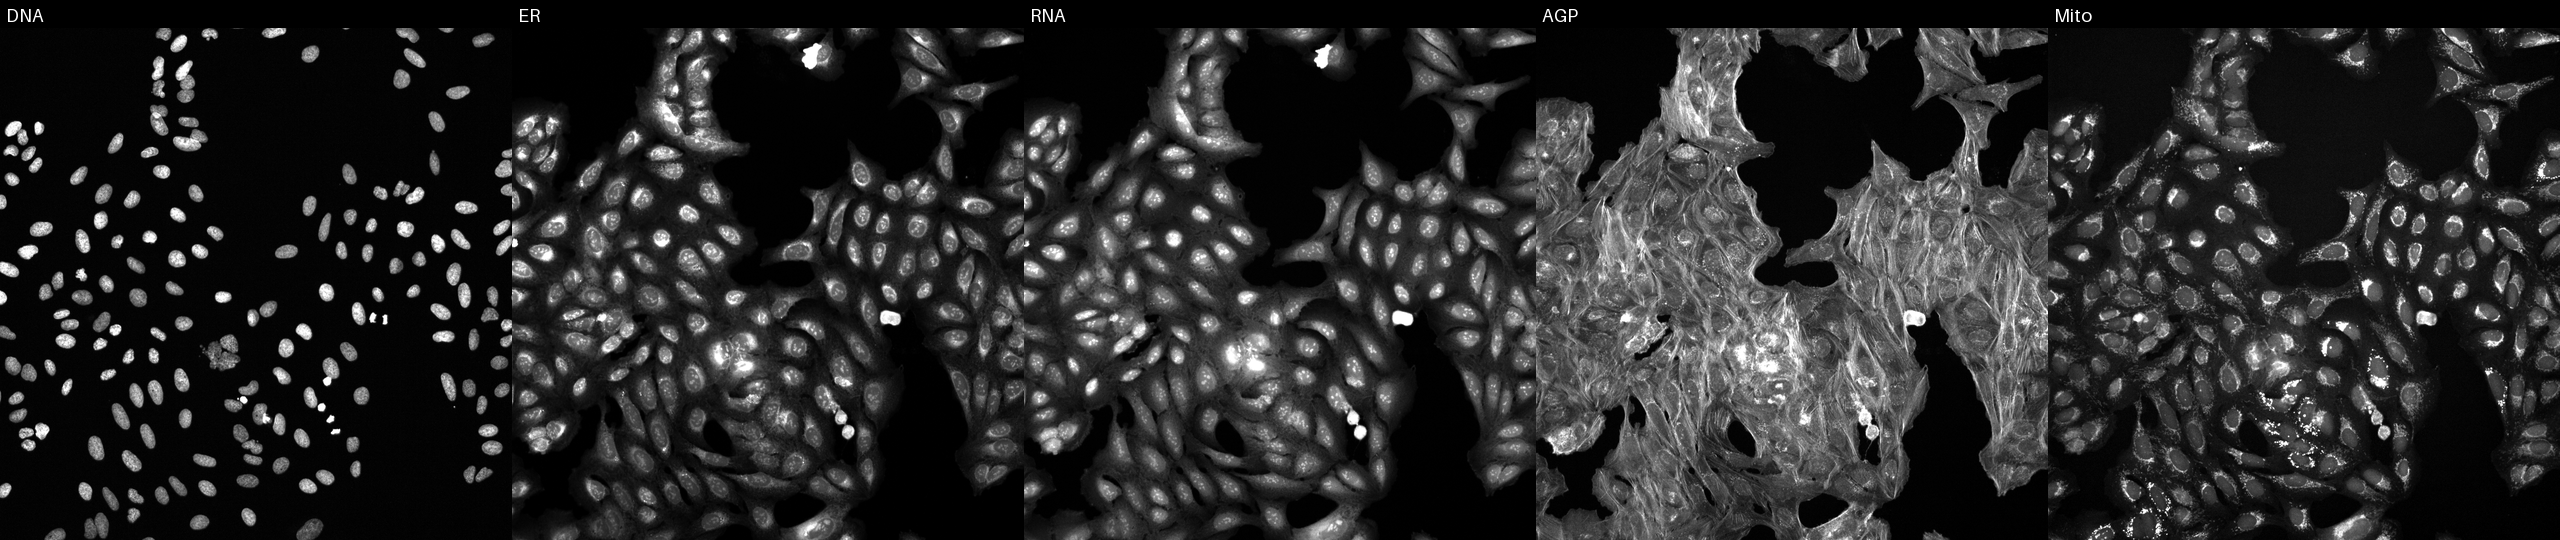
This image strip shows the five Cell Painting channels for a single field of U2OS cells treated with a small-molecule compound. Channels (left→right): DNA (nuclei); ER (endoplasmic reticulum); RNA (nucleoli and cytoplasmic RNA); AGP (actin cytoskeleton, Golgi, and plasma membrane); Mito (mitochondria).